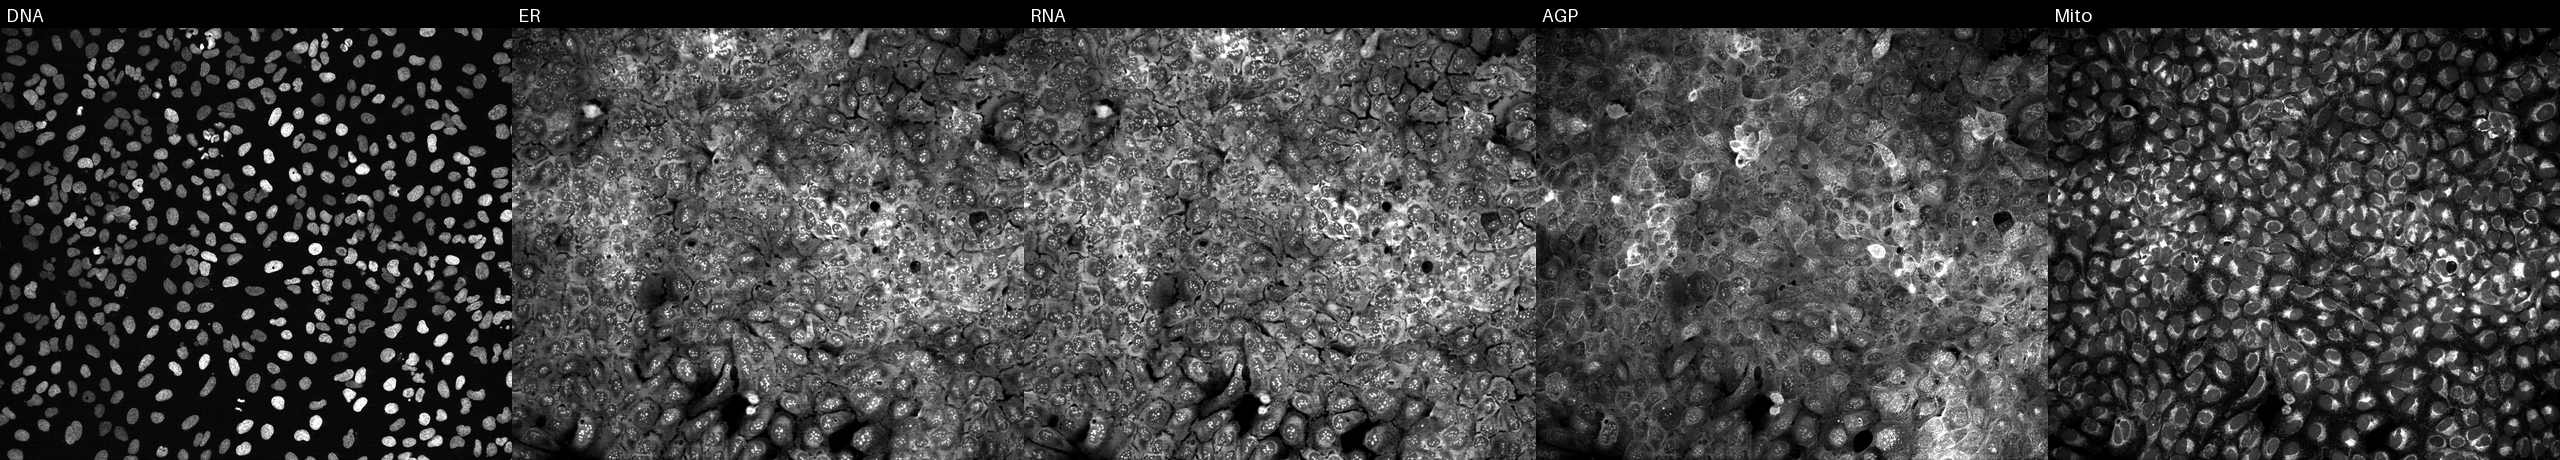
U2OS cells, Cell Painting assay, CRISPR-edited to disrupt RAB3D (JUMP id JCP2022_805772). The five panels, left to right, show Hoechst 33342, concanavalin A, SYTO 14, phalloidin and WGA, MitoTracker. Each panel is percentile-stretched 16-bit fluorescence. Source 13, plate CP-CC9-R4-04, well D18.